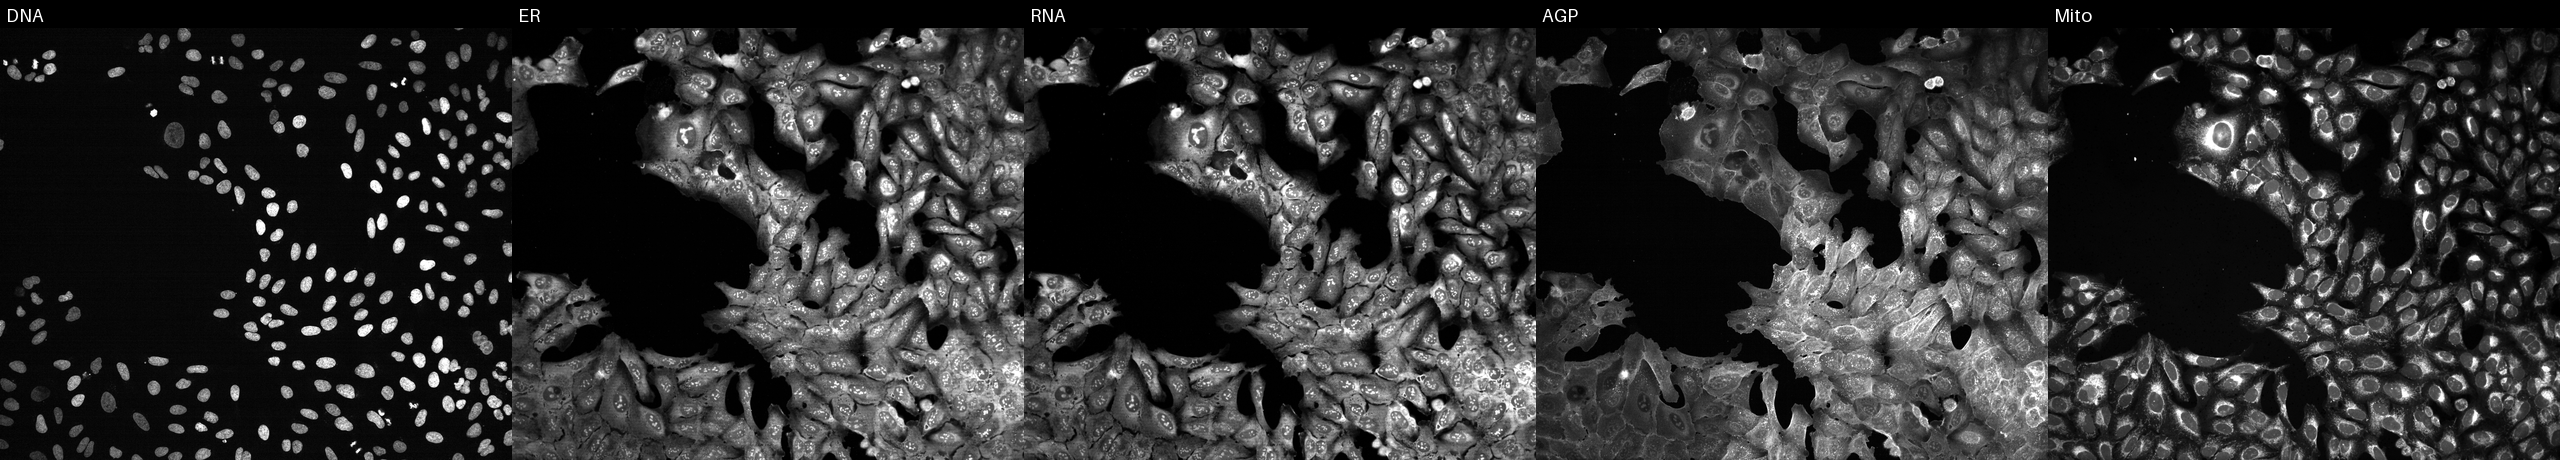
Five-channel Cell Painting image of U2OS cells following CRISPR knockout of ADAM19 (JUMP id JCP2022_800171). Panels show, left to right, DNA (nuclei); ER (endoplasmic reticulum); RNA (nucleoli and cytoplasmic RNA); AGP (actin cytoskeleton, Golgi, and plasma membrane); Mito (mitochondria).